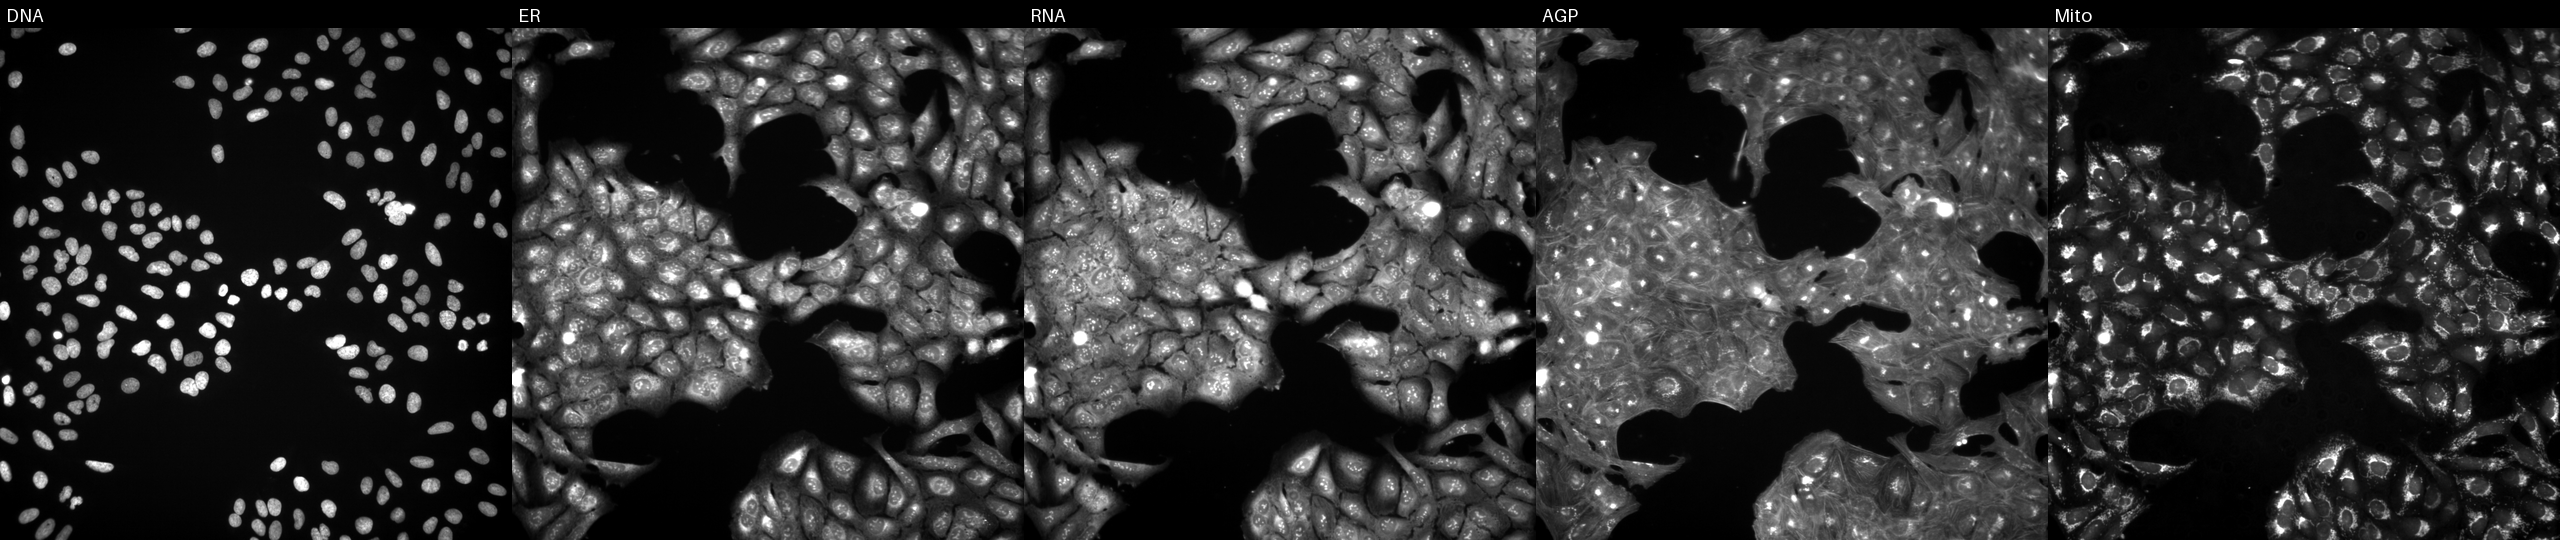
JUMP Cell Painting — TARGET2 plate. U2OS cells perturbed with a small-molecule compound (JUMP id JCP2022_116437). Panels show, left to right, DNA (nuclei); ER (endoplasmic reticulum); RNA (nucleoli and cytoplasmic RNA); AGP (actin cytoskeleton, Golgi, and plasma membrane); Mito (mitochondria).